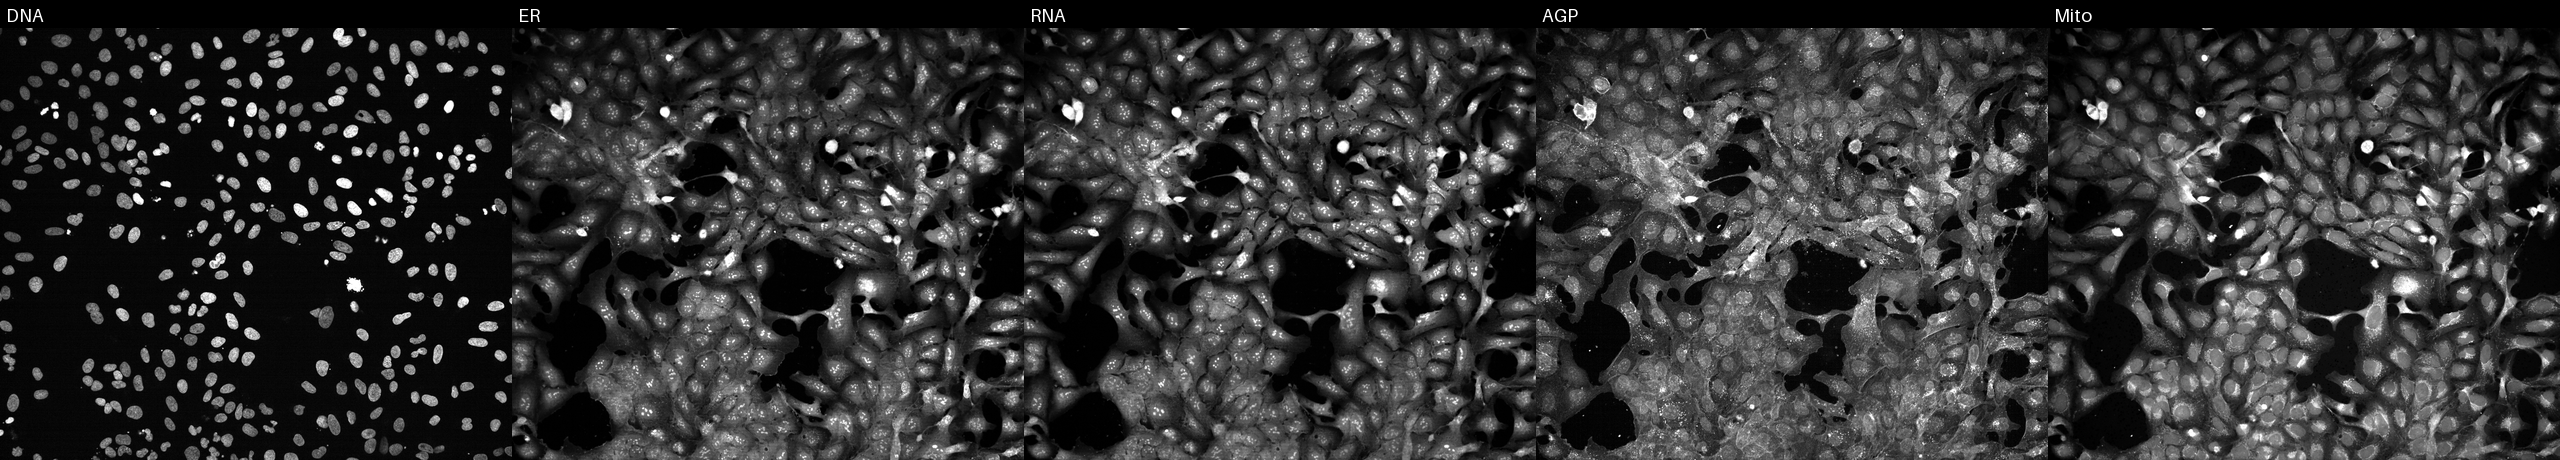
JUMP Cell Painting — CRISPR plate. U2OS cells CRISPR-edited to disrupt RHOC (JUMP id JCP2022_805956). The five panels, left to right, show Hoechst 33342, concanavalin A, SYTO 14, phalloidin and WGA, MitoTracker.